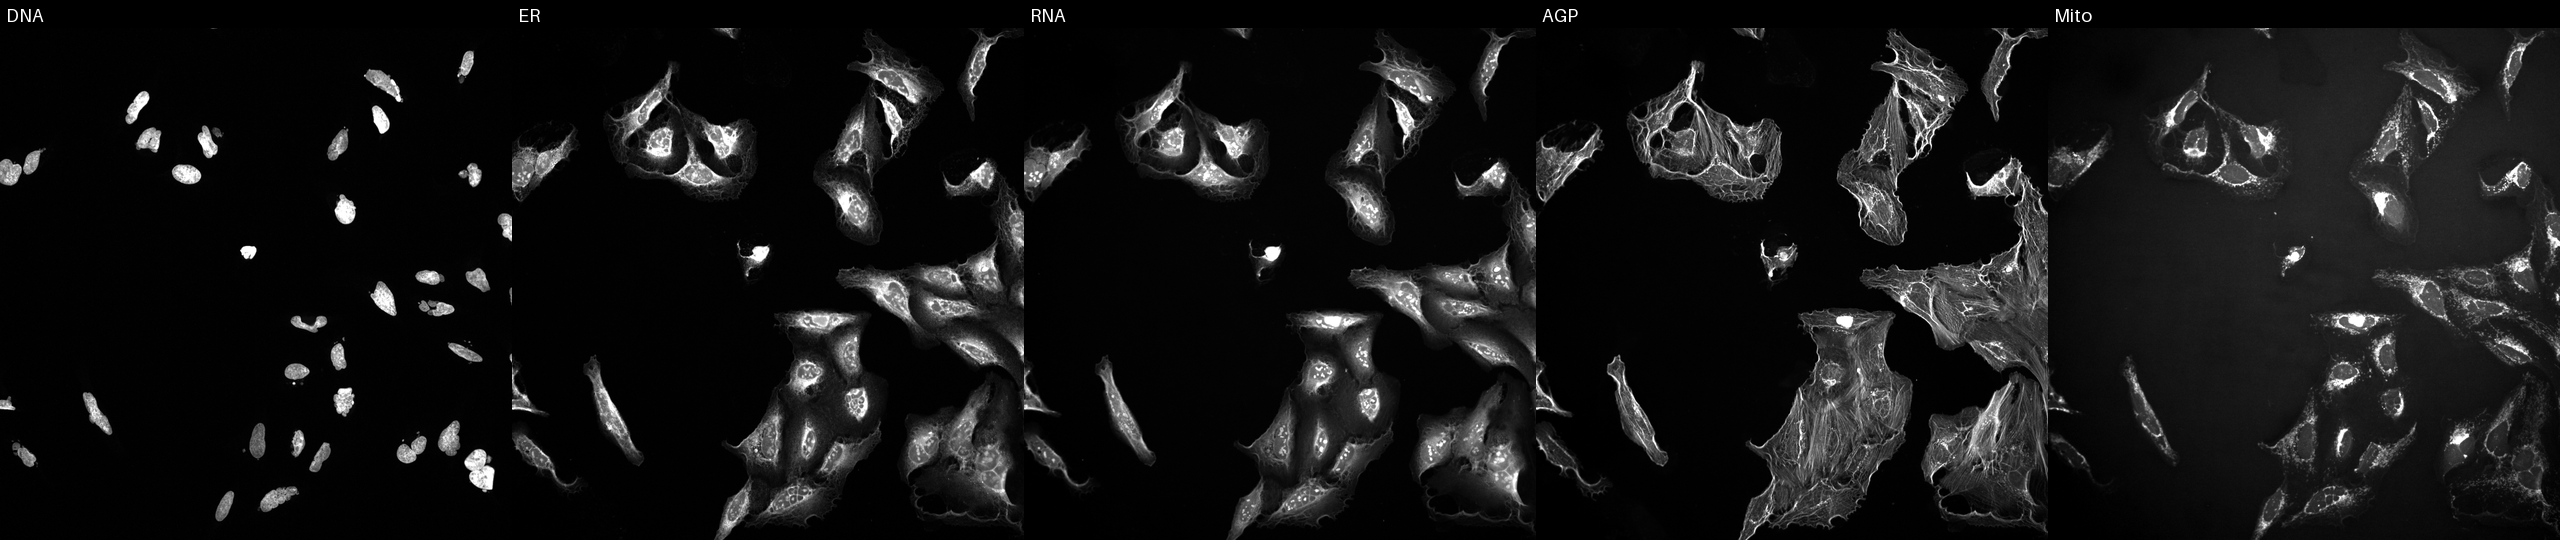
JUMP Cell Painting — TARGET2 plate. U2OS cells treated with a small-molecule compound (InChIKey KRBSMMVJJVHVCB-UHFFFAOYSA-N). Panels show, left to right, DNA, ER, RNA, AGP, and Mito.